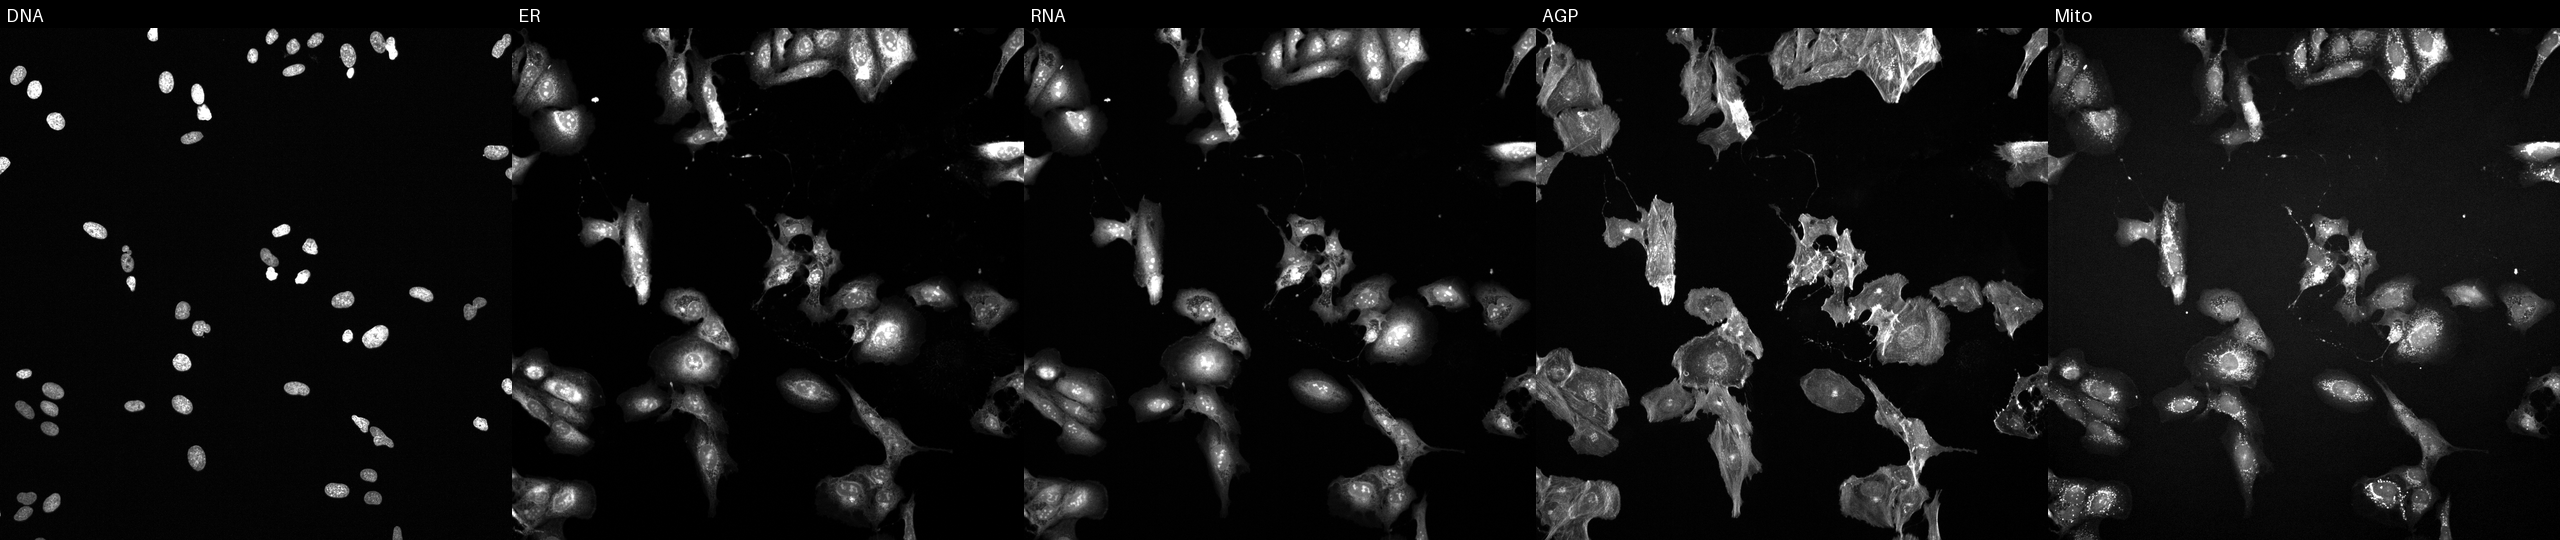
High-content fluorescence microscopy (Cell Painting). Cell line: U2OS. Perturbation: perturbed with a small-molecule compound. From left to right: DNA, ER, RNA, AGP, and Mito.